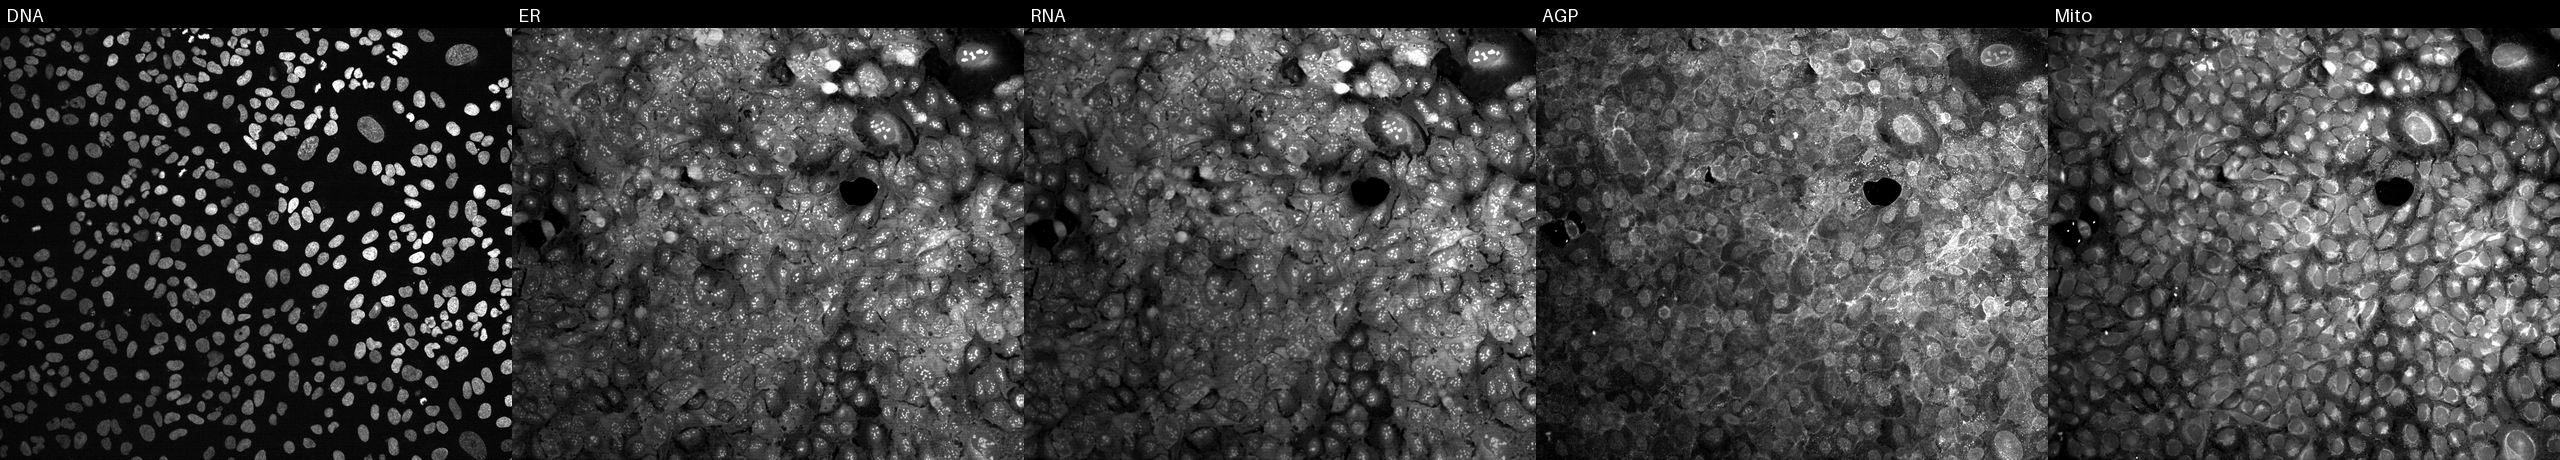
U2OS cells, Cell Painting assay, with ABCA8 knocked out by CRISPR. Panels show, left to right, Hoechst 33342, concanavalin A, SYTO 14, phalloidin and WGA, MitoTracker. Each panel is percentile-stretched 16-bit fluorescence. Source 13, plate CP-CC9-R1-01, well A17.